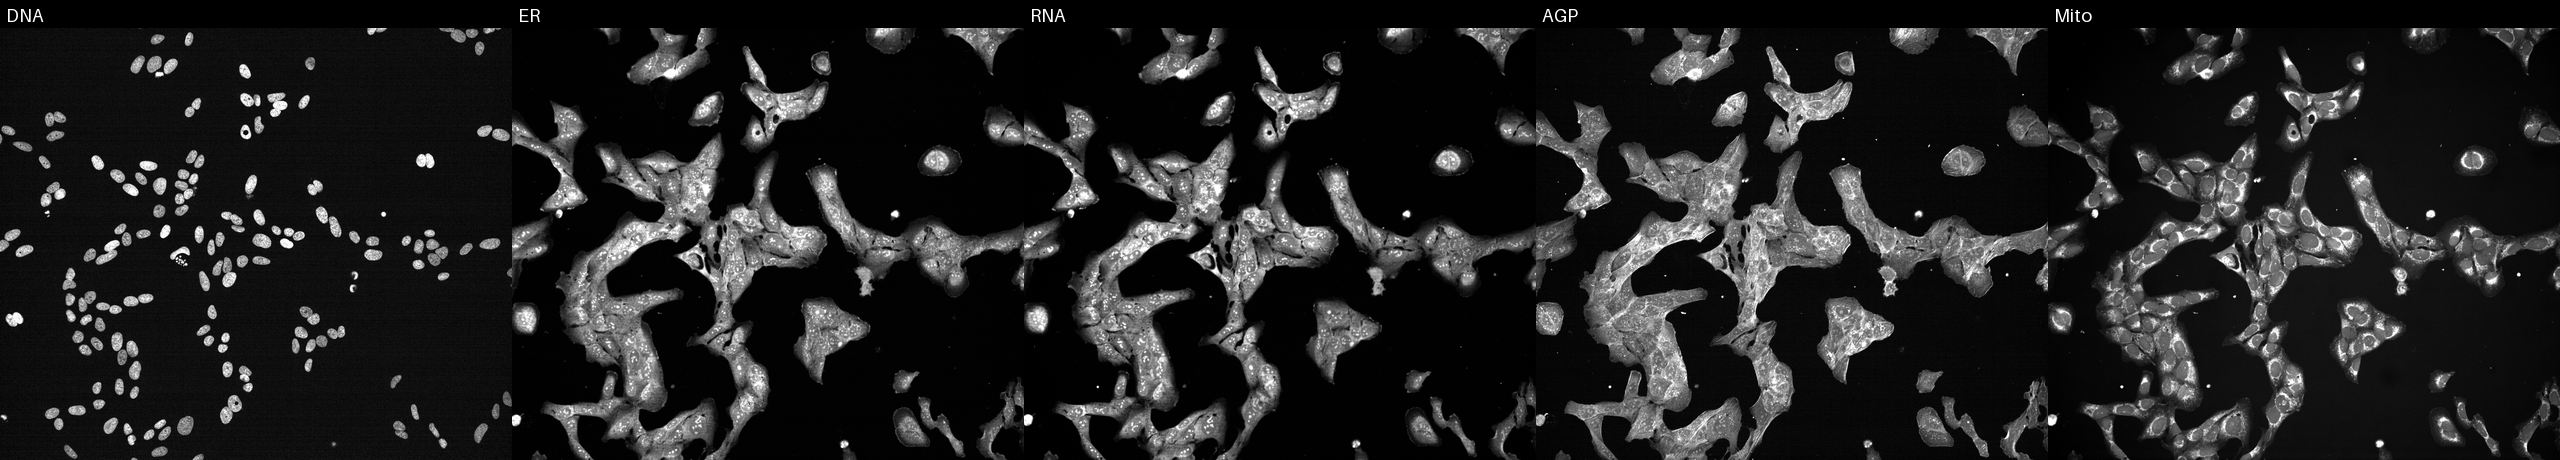
High-content fluorescence microscopy (Cell Painting). Cell line: U2OS. Perturbation: perturbed with a small-molecule compound (InChIKey WYWHKKSPHMUBEB-UHFFFAOYSA-N) (JUMP id JCP2022_102083). Channels (left→right): DNA (nuclei); ER (endoplasmic reticulum); RNA (nucleoli and cytoplasmic RNA); AGP (actin cytoskeleton, Golgi, and plasma membrane); Mito (mitochondria).